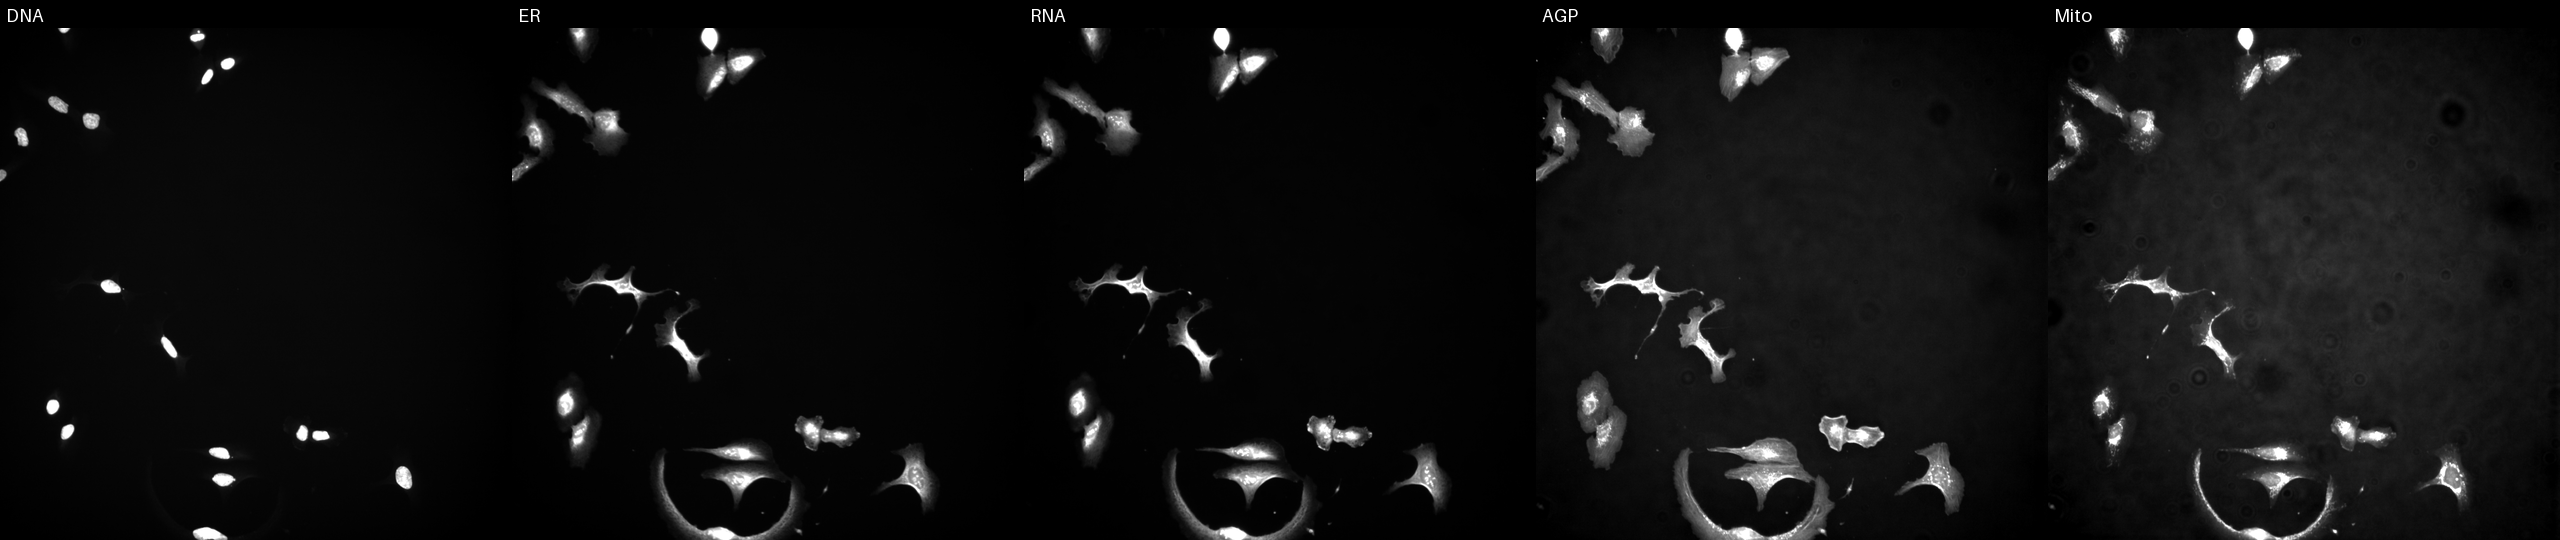
JUMP Cell Painting — ORF plate. U2OS cells overexpressing KIT via ORF transduction. Panels show, left to right, DNA, ER, RNA, AGP, and Mito. Source 4, plate BR00123945, well K07.